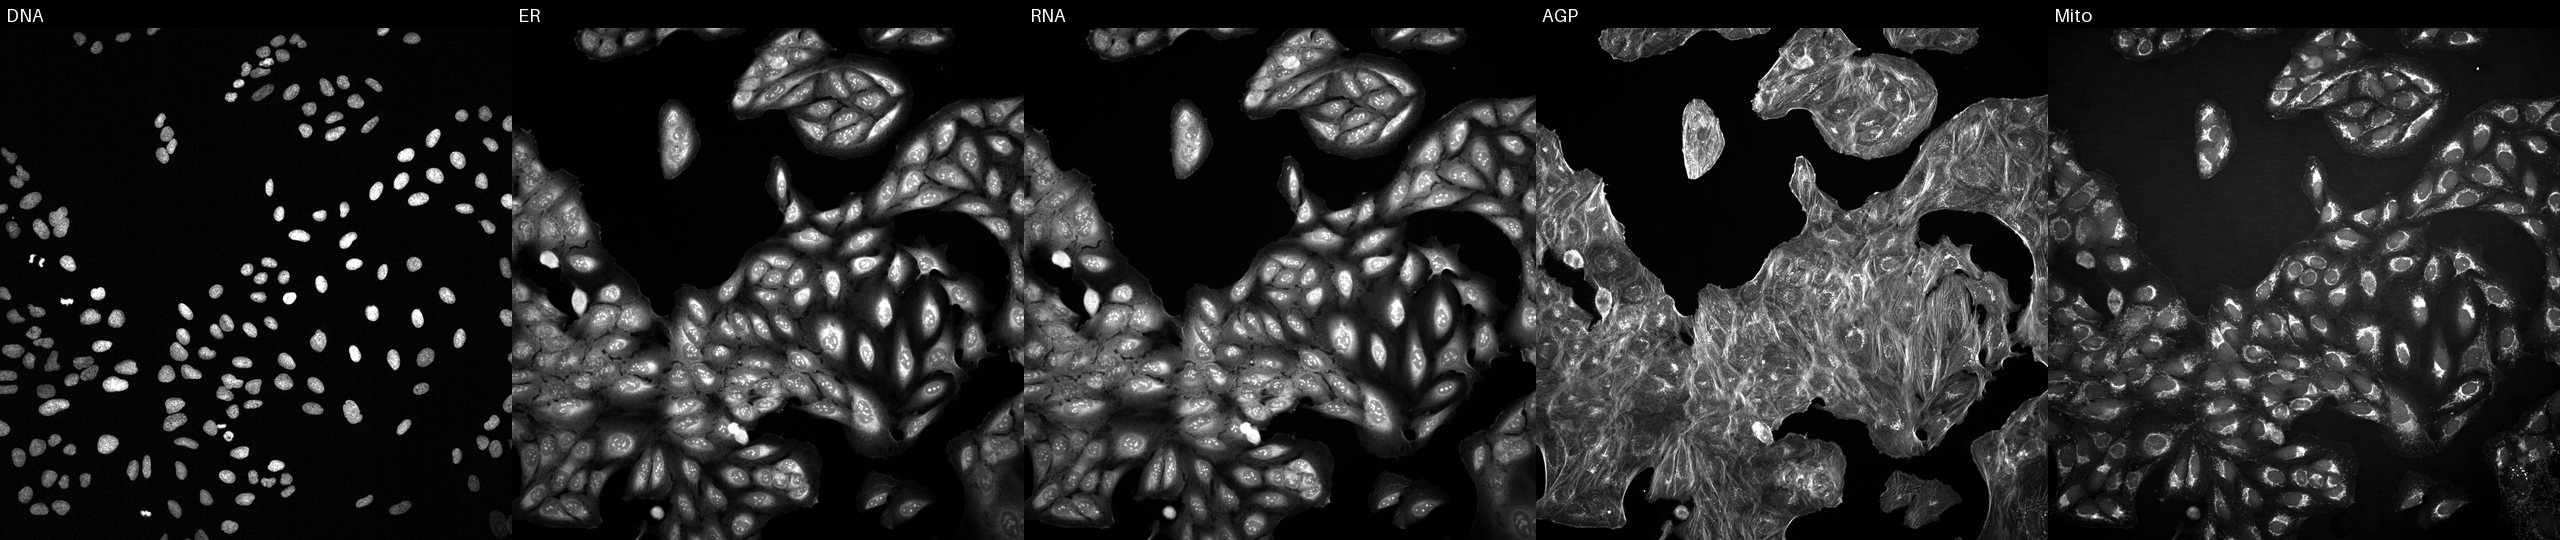
From left to right: DNA (nuclei); ER (endoplasmic reticulum); RNA (nucleoli and cytoplasmic RNA); AGP (actin cytoskeleton, Golgi, and plasma membrane); Mito (mitochondria). U2OS osteosarcoma cells with an unidentified perturbation (not annotated in JUMP metadata). Cell Painting assay, JUMP-CP dataset.